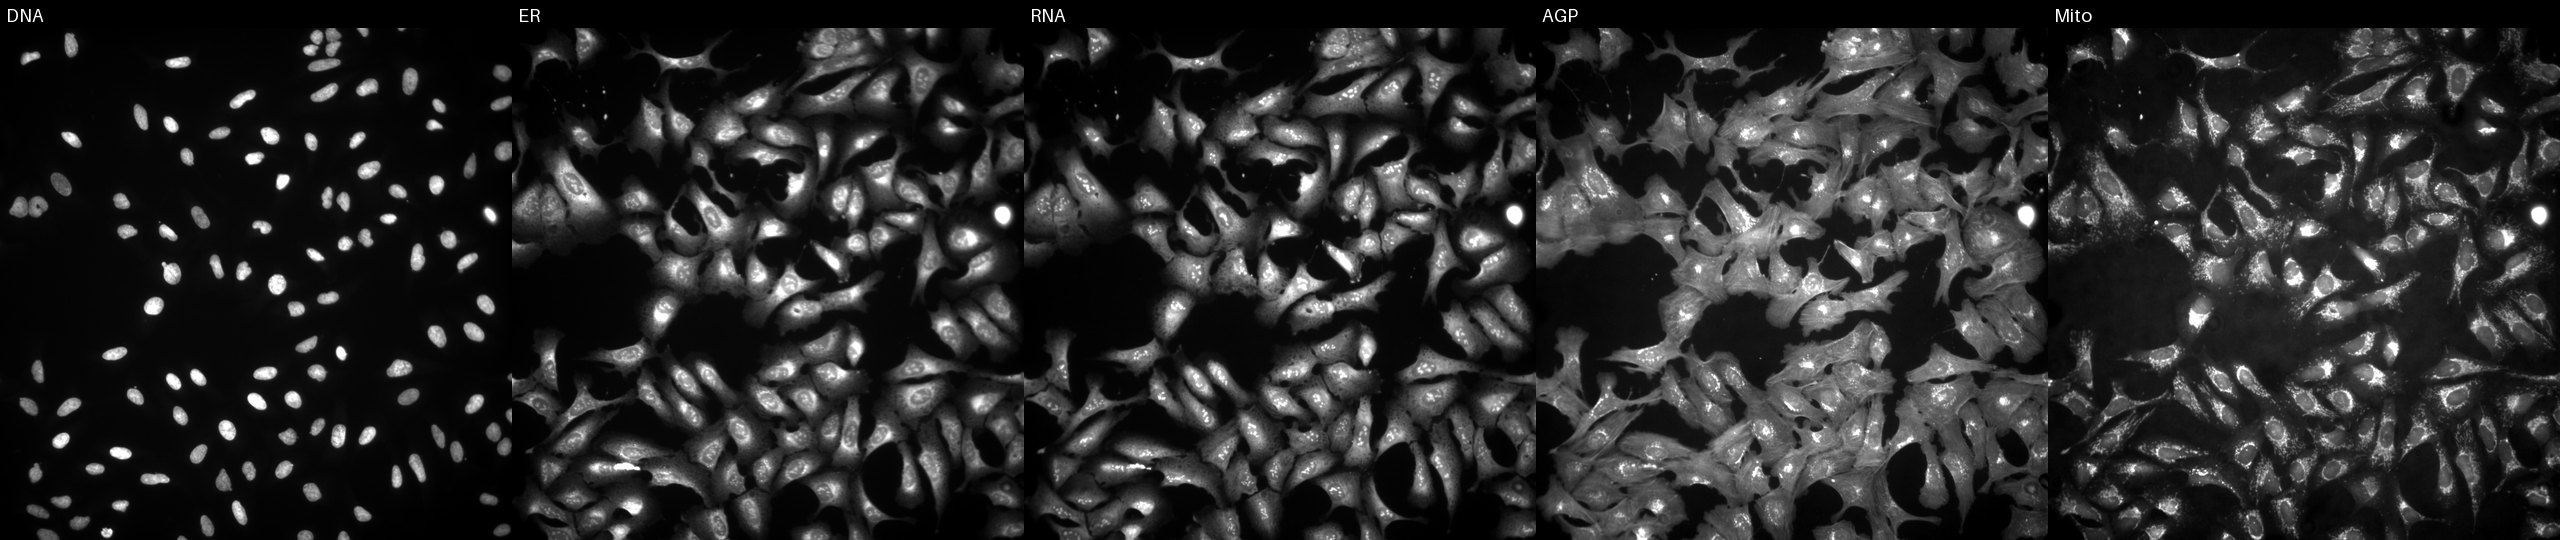
JUMP Cell Painting — ORF plate. U2OS cells overexpressing SH3BGRL via ORF transduction (JUMP id JCP2022_901428). Channels (left→right): DNA (nuclei); ER (endoplasmic reticulum); RNA (nucleoli and cytoplasmic RNA); AGP (actin cytoskeleton, Golgi, and plasma membrane); Mito (mitochondria).